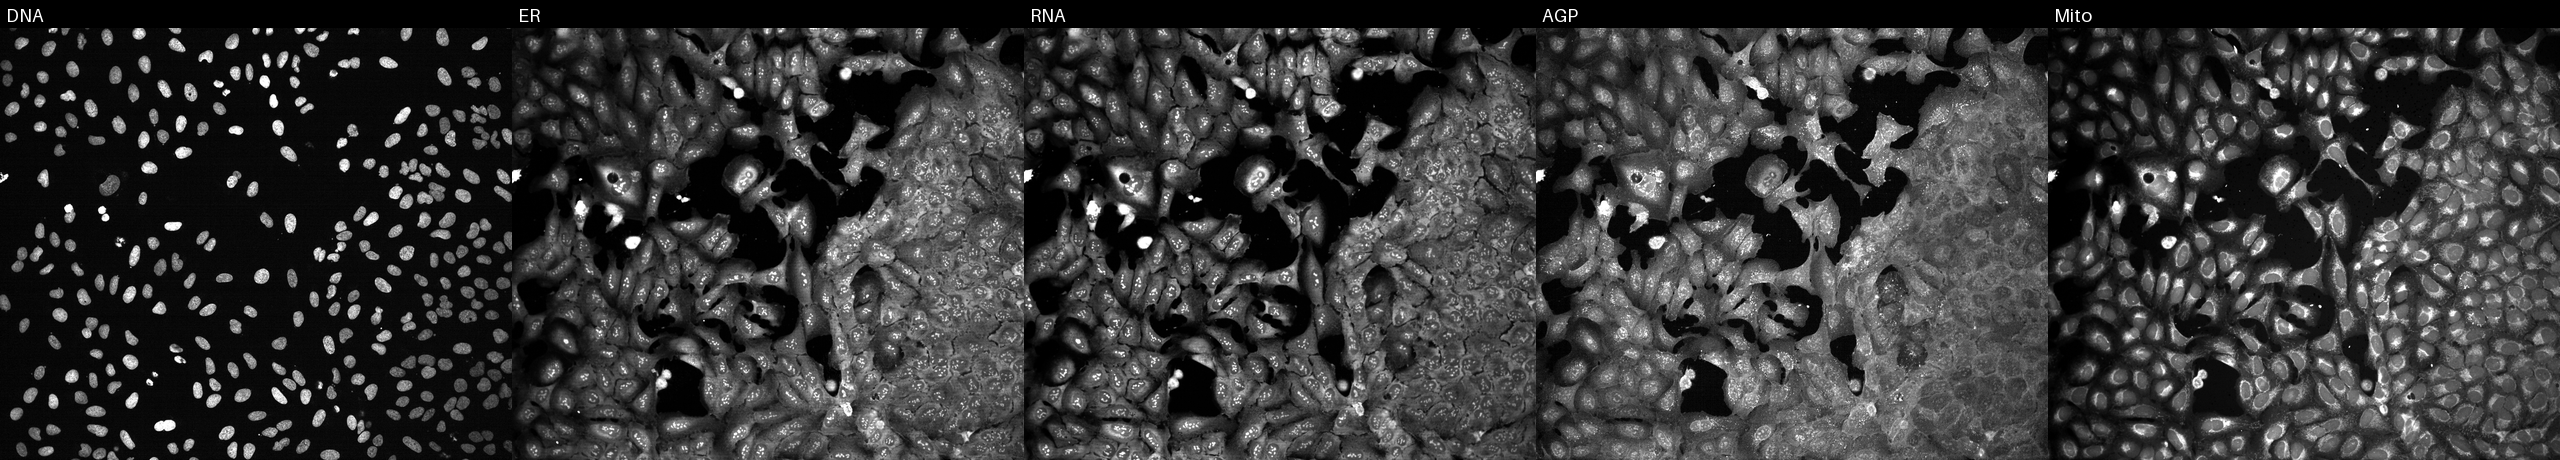
Five-channel Cell Painting image of U2OS cells CRISPR-edited to disrupt NCK1. Panels show, left to right, DNA (nuclei); ER (endoplasmic reticulum); RNA (nucleoli and cytoplasmic RNA); AGP (actin cytoskeleton, Golgi, and plasma membrane); Mito (mitochondria). Source 13, plate CP-CC9-R5-01, well M19.